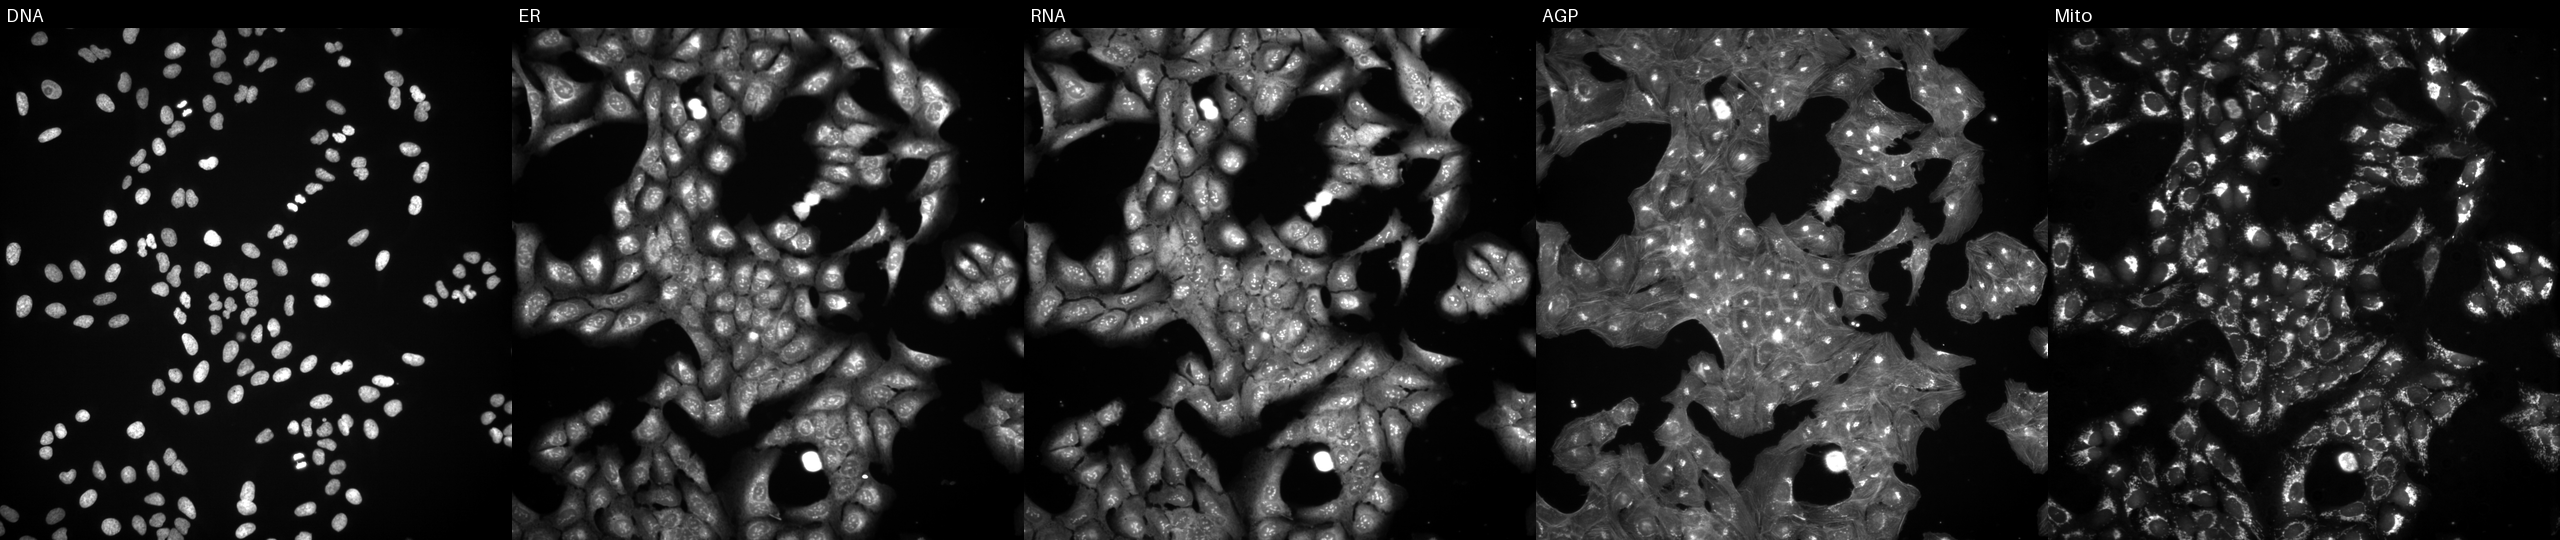
This image strip shows the five Cell Painting channels for a single field of U2OS cells treated with a small-molecule compound (InChIKey LBYIKGZSQBUUKD-UHFFFAOYSA-N) (JUMP id JCP2022_048466). Panels show, left to right, DNA (nuclei); ER (endoplasmic reticulum); RNA (nucleoli and cytoplasmic RNA); AGP (actin cytoskeleton, Golgi, and plasma membrane); Mito (mitochondria). Source 3, plate BR5867b3, well M06.